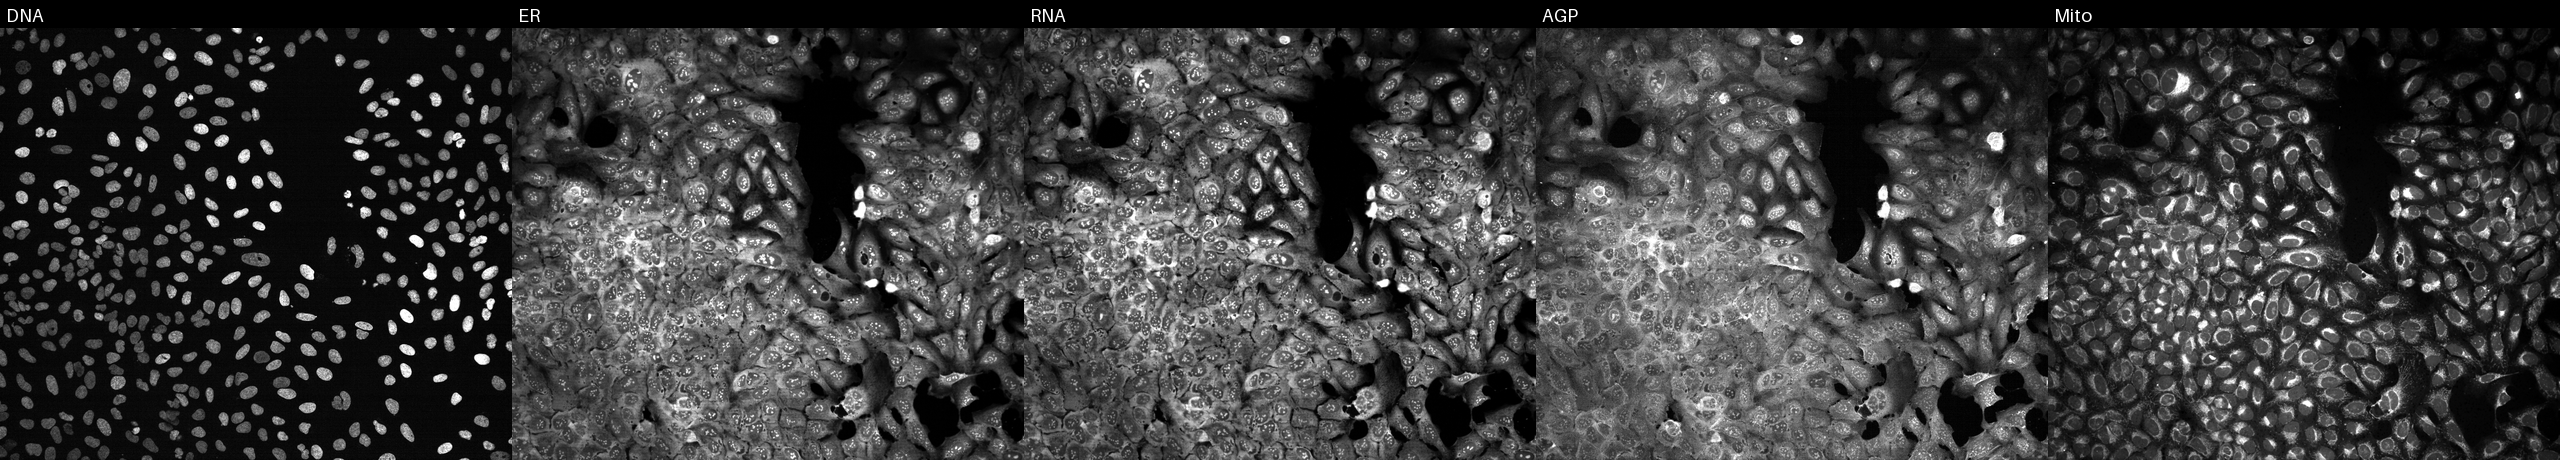
This image strip shows the five Cell Painting channels for a single field of U2OS cells CRISPR-edited to disrupt TRIP6 (JUMP id JCP2022_807323). From left to right: Hoechst 33342, concanavalin A, SYTO 14, phalloidin and WGA, MitoTracker.